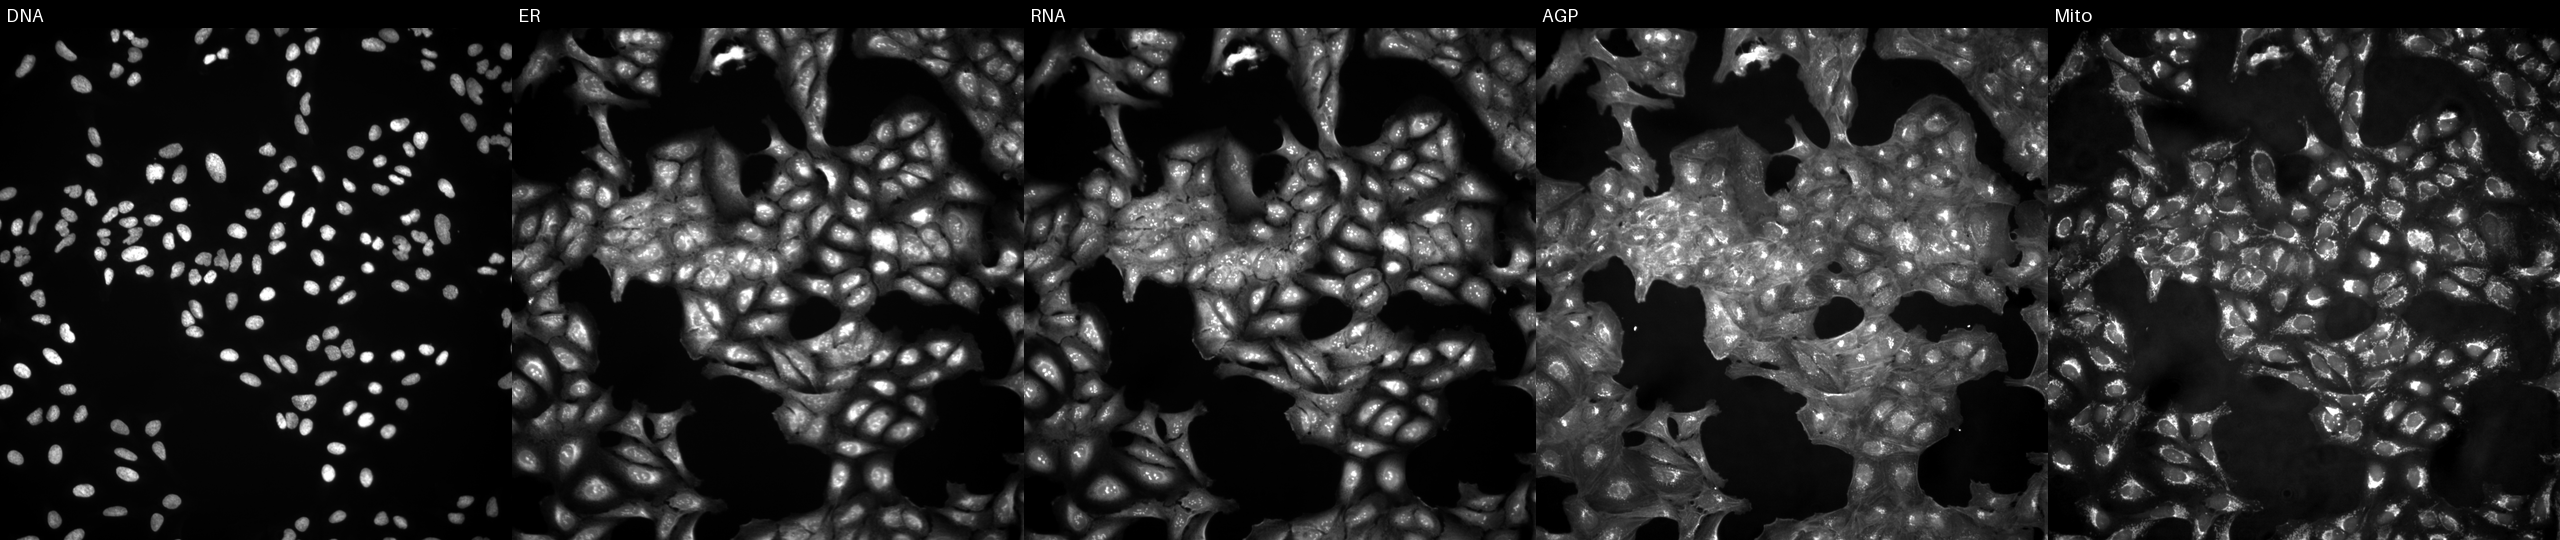
Five-channel Cell Painting image of U2OS cells in an empty control well (no perturbation). From left to right: Hoechst 33342, concanavalin A, SYTO 14, phalloidin and WGA, MitoTracker.